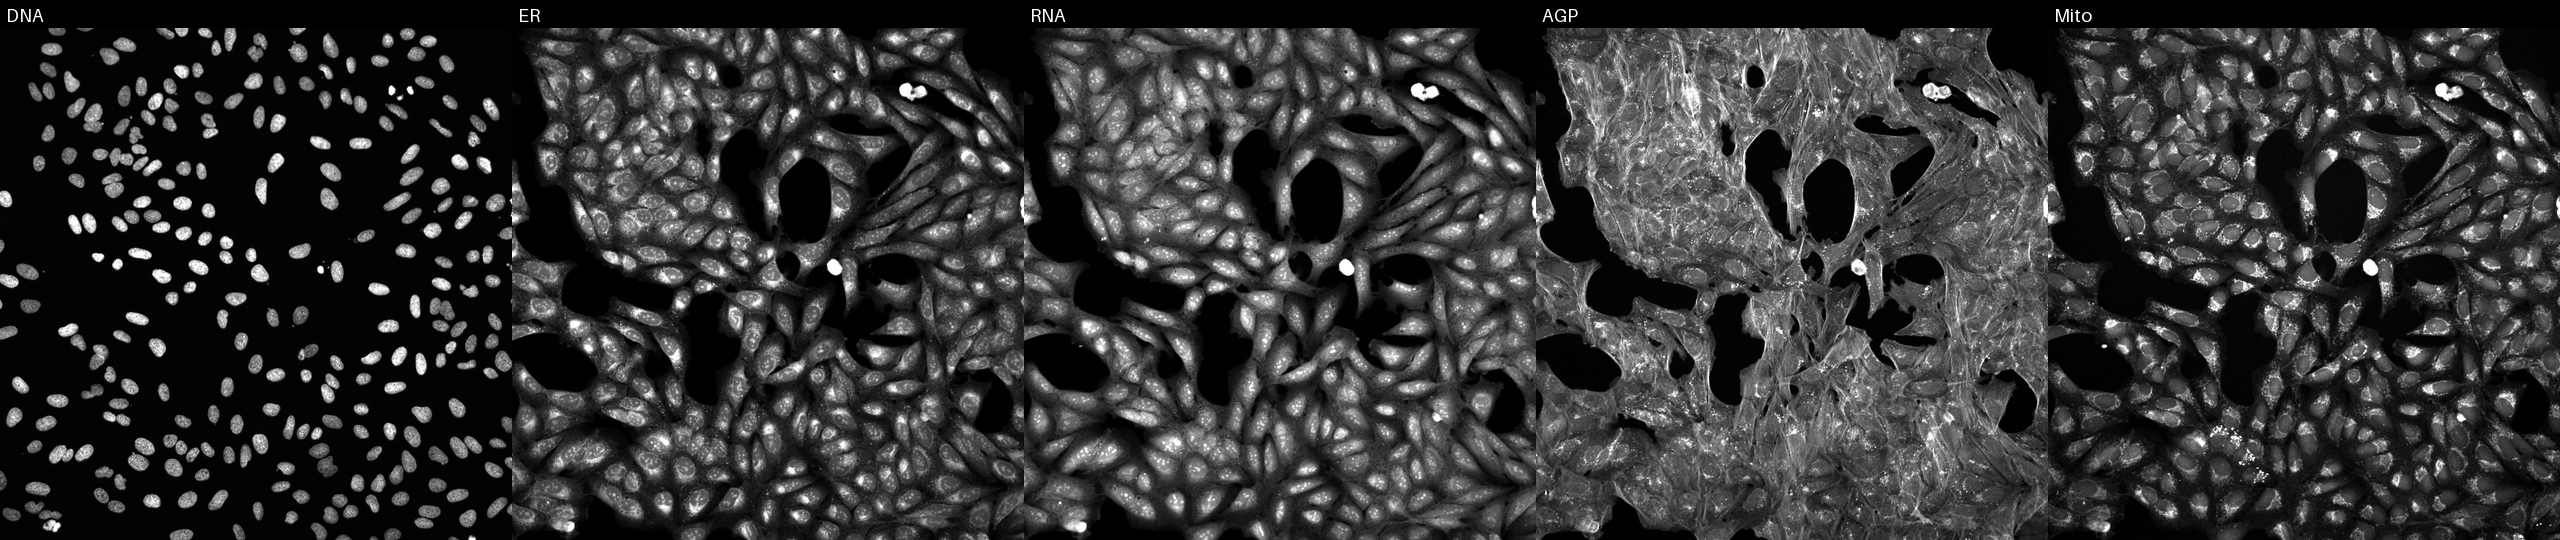
High-content fluorescence microscopy (Cell Painting). Cell line: U2OS. Perturbation: exposed to a small-molecule compound (InChIKey UXUQIRNFBFRPAC-UHFFFAOYSA-N) (JUMP id JCP2022_092256). The five panels, left to right, show DNA, ER, RNA, AGP, and Mito.